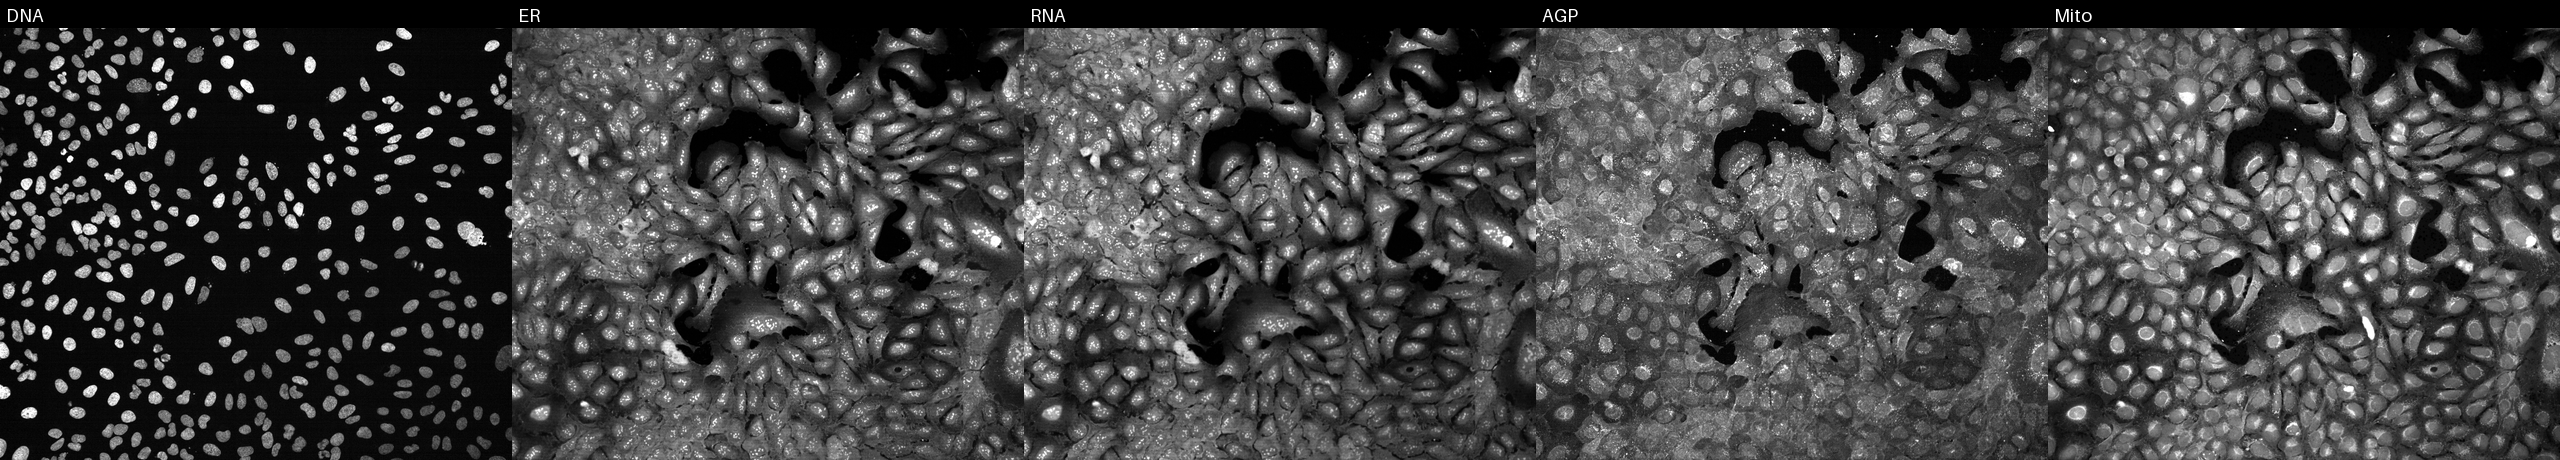
From left to right: DNA (nuclei); ER (endoplasmic reticulum); RNA (nucleoli and cytoplasmic RNA); AGP (actin cytoskeleton, Golgi, and plasma membrane); Mito (mitochondria). U2OS osteosarcoma cells following CRISPR knockout of NCEH1 (JUMP id JCP2022_804446). Cell Painting assay, JUMP-CP dataset.